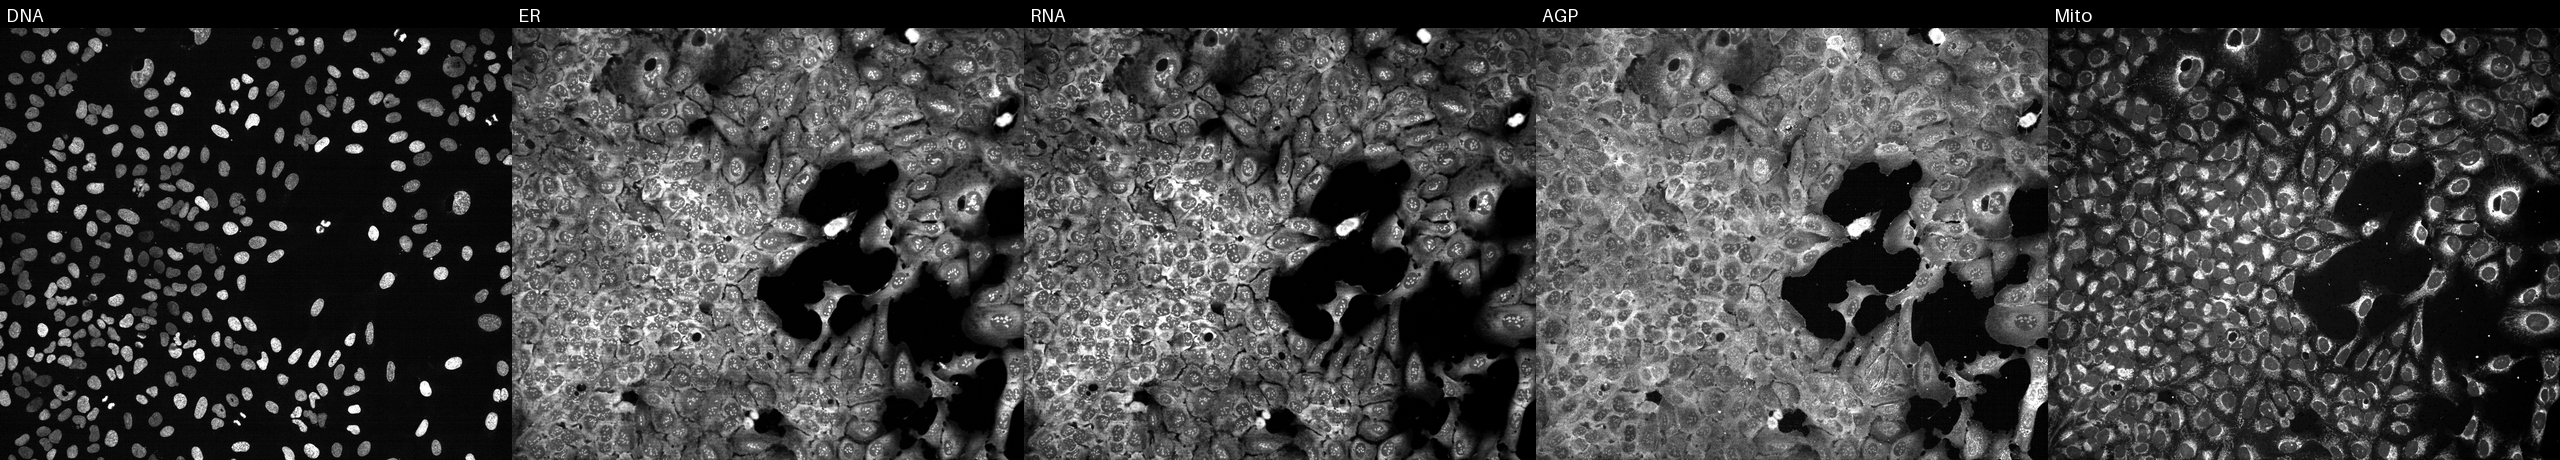
Five-channel Cell Painting image of U2OS cells with SLC29A3 knocked out by CRISPR. The five panels, left to right, show Hoechst 33342, concanavalin A, SYTO 14, phalloidin and WGA, MitoTracker.